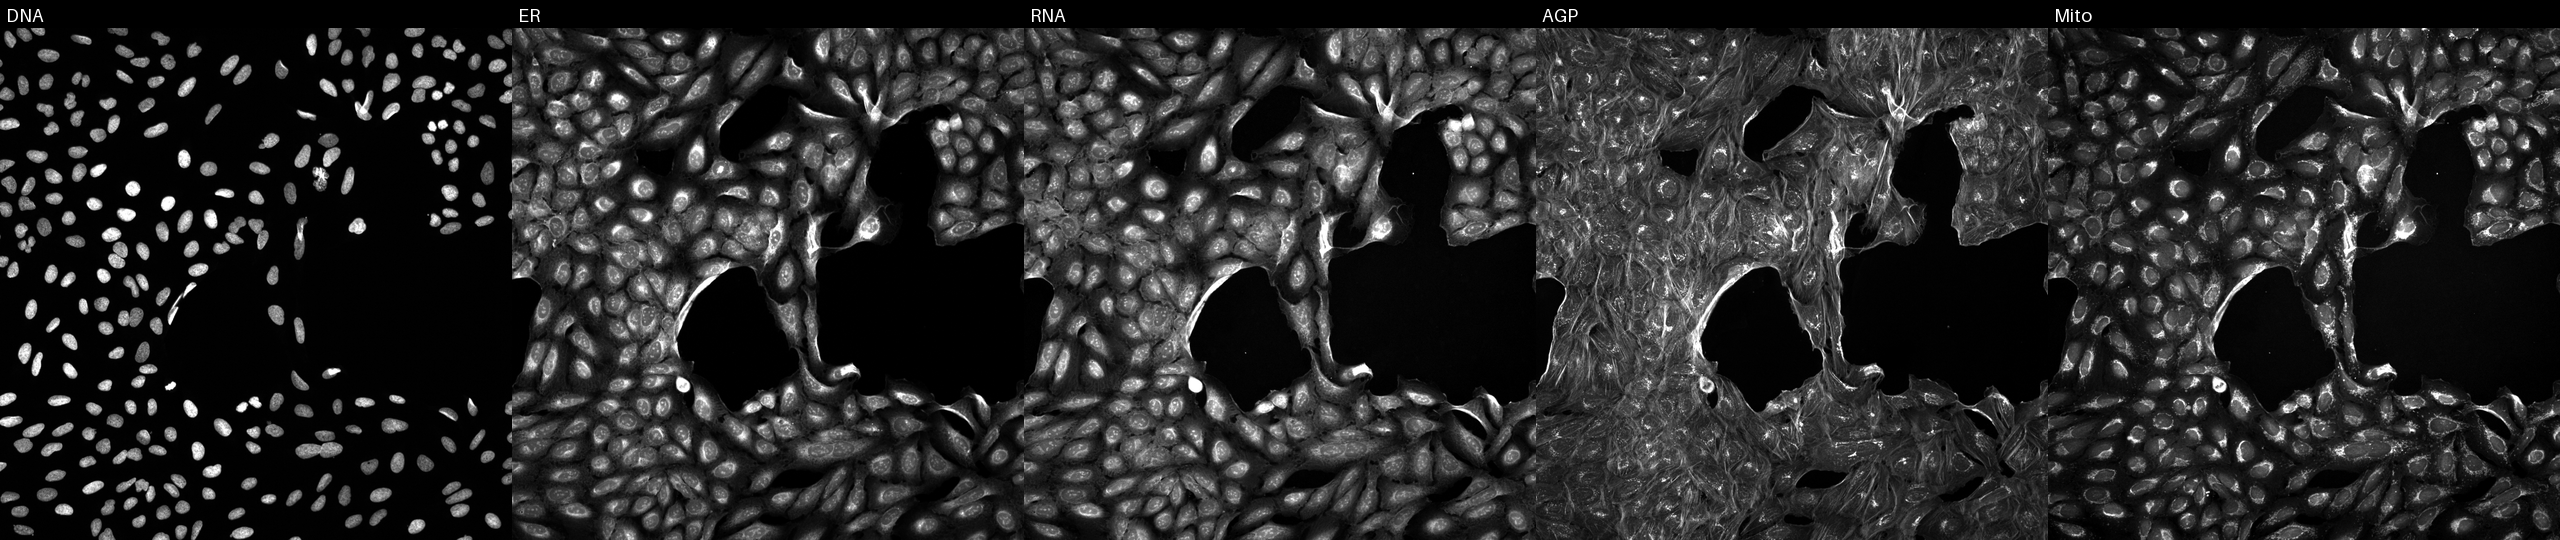
Panels show, left to right, DNA (nuclei); ER (endoplasmic reticulum); RNA (nucleoli and cytoplasmic RNA); AGP (actin cytoskeleton, Golgi, and plasma membrane); Mito (mitochondria). U2OS osteosarcoma cells exposed to a small-molecule compound (InChIKey MAKMQGKJURAJEN-UHFFFAOYSA-N) (JUMP id JCP2022_052870). Cell Painting assay, JUMP-CP dataset.